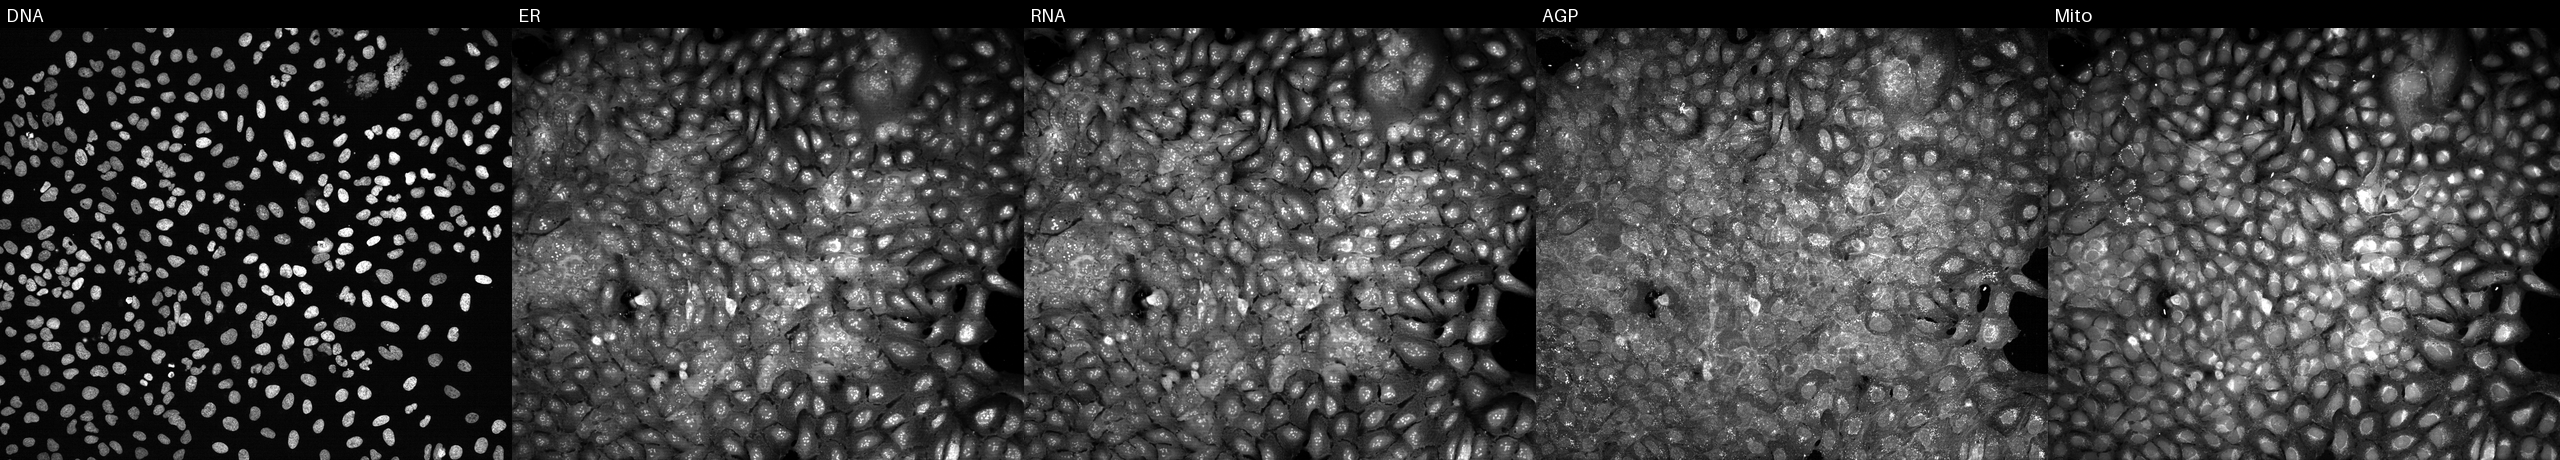
Panels show, left to right, Hoechst 33342, concanavalin A, SYTO 14, phalloidin and WGA, MitoTracker. U2OS osteosarcoma cells following CRISPR knockout of ARHGEF6 (JUMP id JCP2022_800572). Cell Painting assay, JUMP-CP dataset.